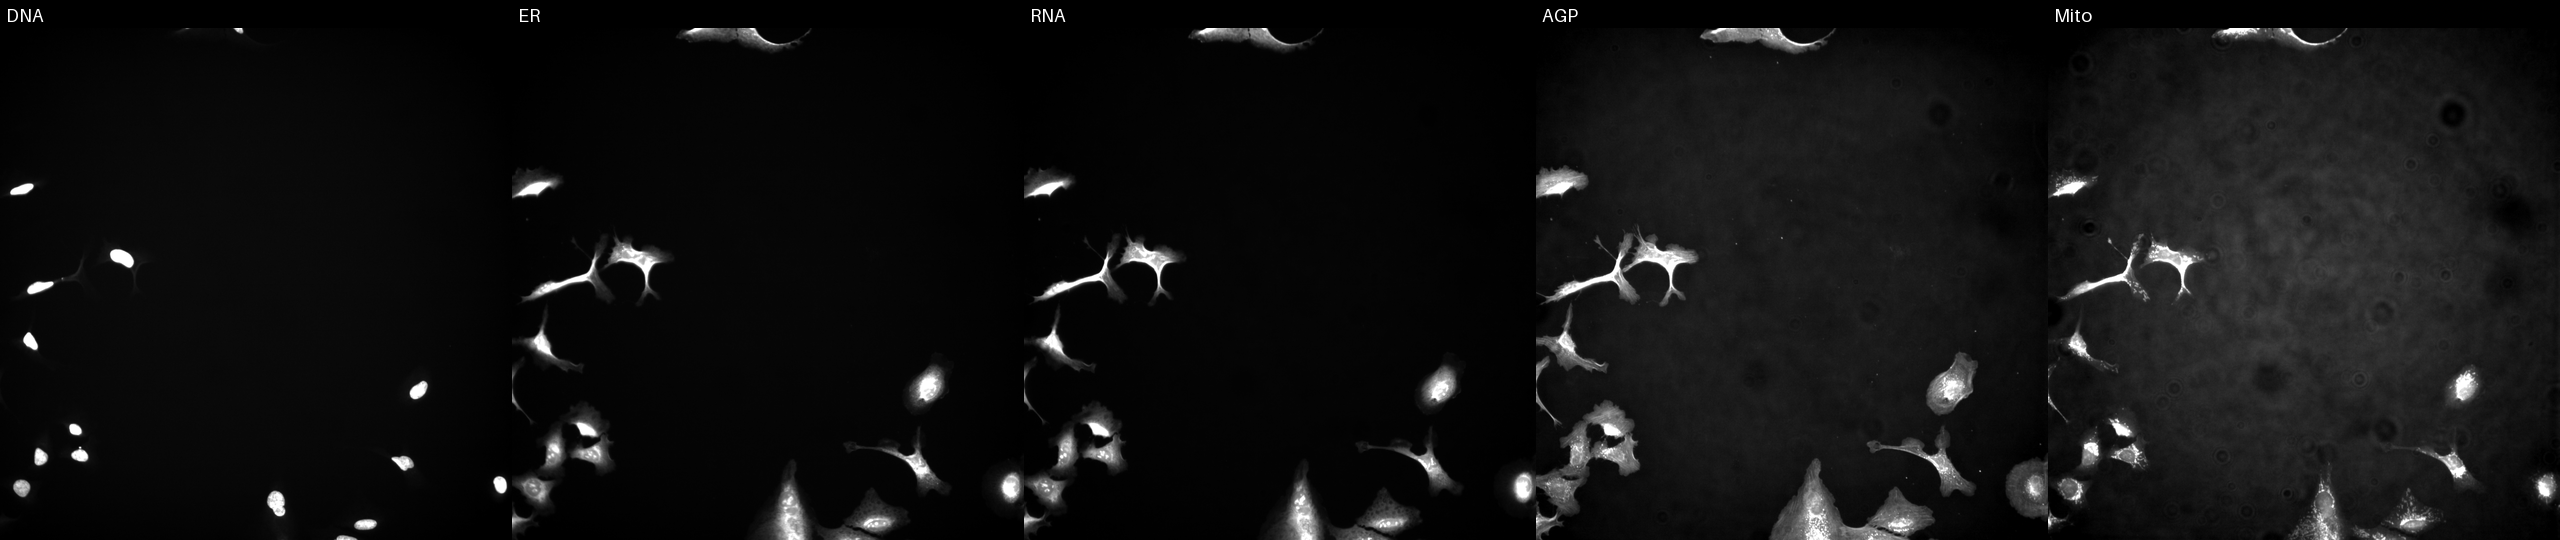
High-content fluorescence microscopy (Cell Painting). Cell line: U2OS. Perturbation: transduced with an ORF construct for NPR1 (JUMP id JCP2022_912974). Channels (left→right): DNA (nuclei); ER (endoplasmic reticulum); RNA (nucleoli and cytoplasmic RNA); AGP (actin cytoskeleton, Golgi, and plasma membrane); Mito (mitochondria).